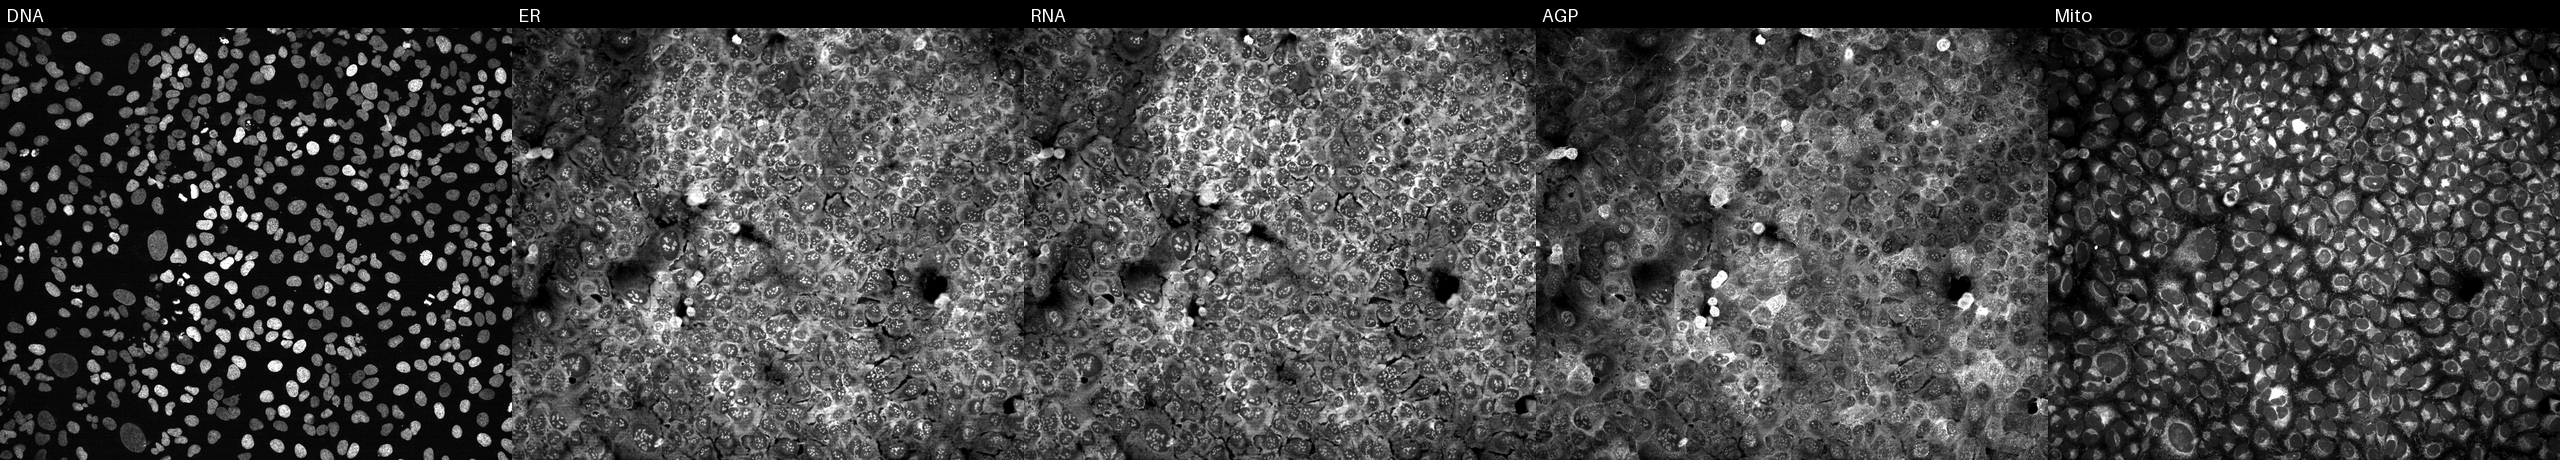
This image strip shows the five Cell Painting channels for a single field of U2OS cells CRISPR-edited to disrupt ABHD2 (JUMP id JCP2022_800076). The five panels, left to right, show DNA (nuclei); ER (endoplasmic reticulum); RNA (nucleoli and cytoplasmic RNA); AGP (actin cytoskeleton, Golgi, and plasma membrane); Mito (mitochondria). Source 13, plate CP-CC9-R4-03, well P20.